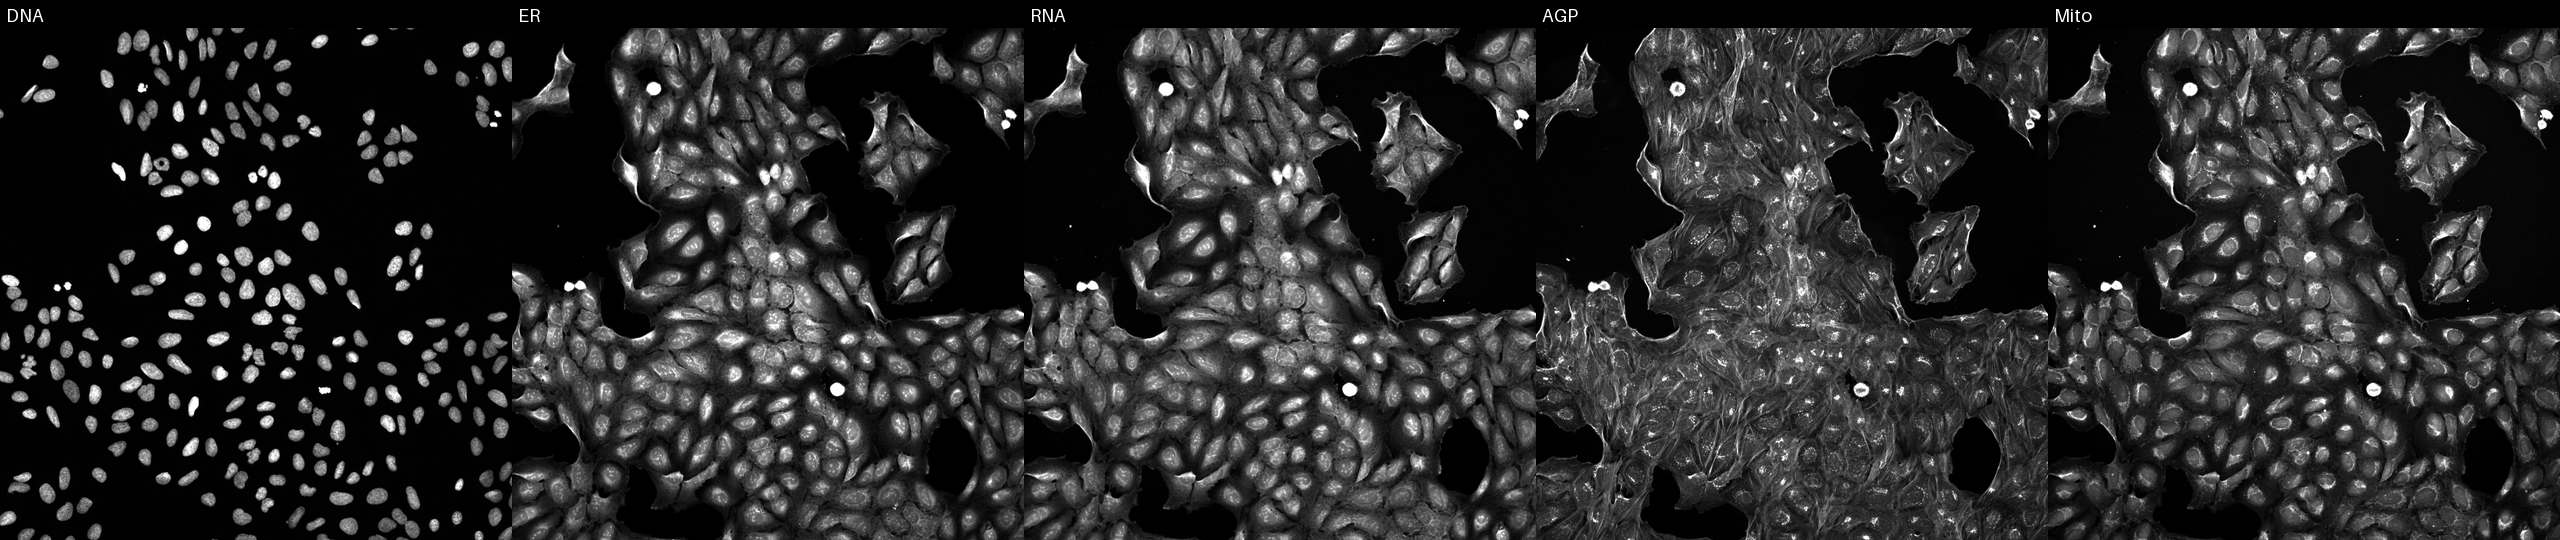
Panels show, left to right, DNA (nuclei); ER (endoplasmic reticulum); RNA (nucleoli and cytoplasmic RNA); AGP (actin cytoskeleton, Golgi, and plasma membrane); Mito (mitochondria). U2OS osteosarcoma cells treated with a small-molecule compound (InChIKey WLKKFCTXGJPBKY-UHFFFAOYSA-N) (JUMP id JCP2022_099538). Cell Painting assay, JUMP-CP dataset. Source 5, plate APTJUM106, well B07.